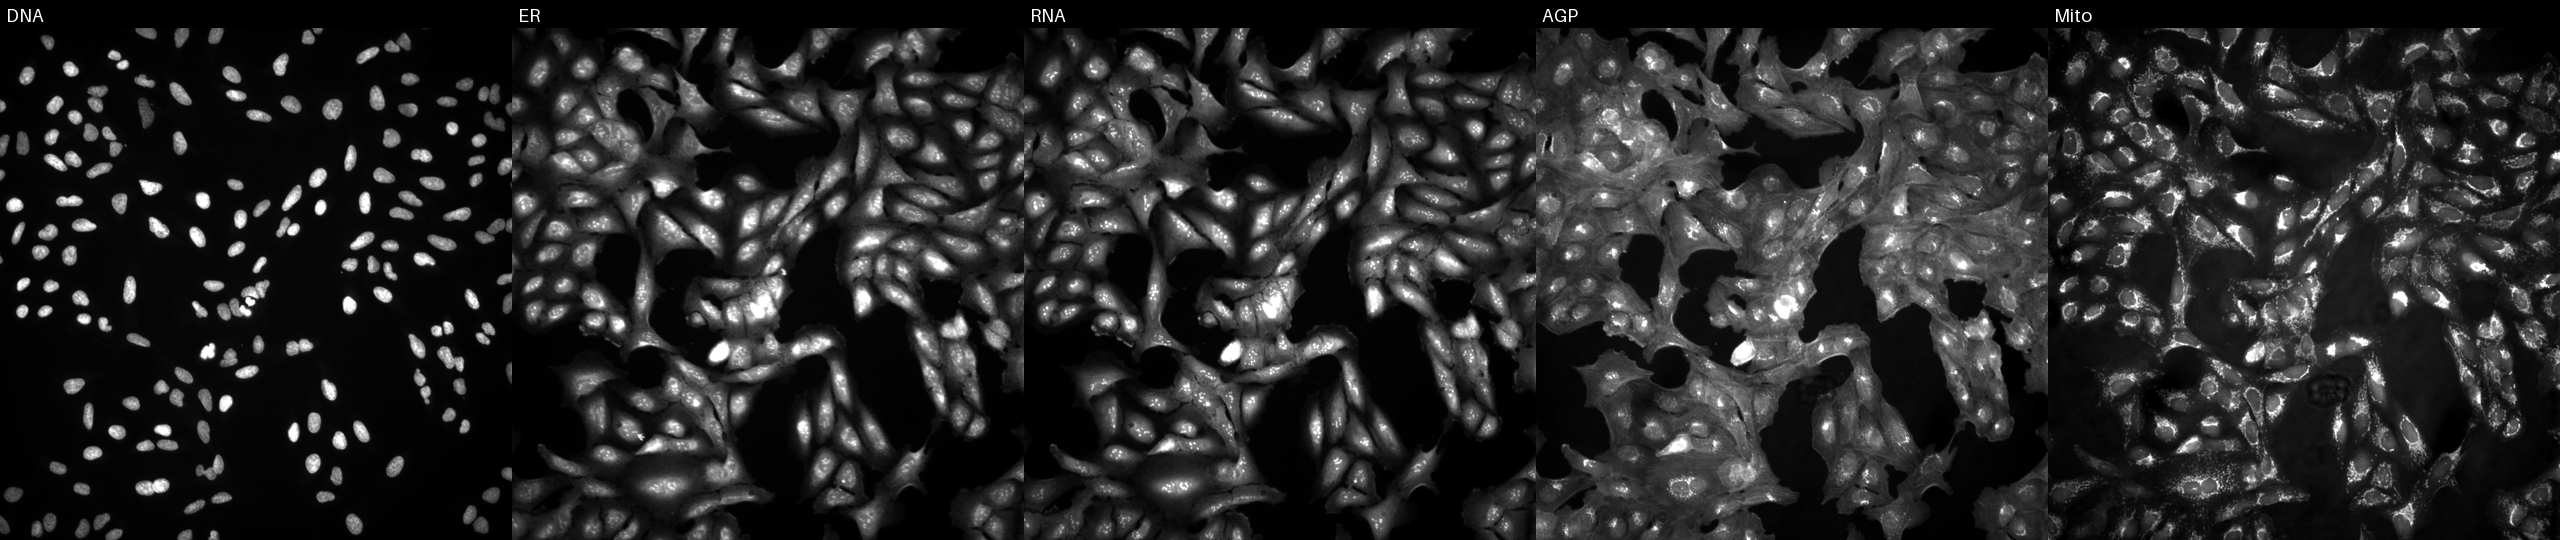
U2OS cells, Cell Painting assay, in an empty control well (no perturbation). The five panels, left to right, show DNA (nuclei); ER (endoplasmic reticulum); RNA (nucleoli and cytoplasmic RNA); AGP (actin cytoskeleton, Golgi, and plasma membrane); Mito (mitochondria). Each panel is percentile-stretched 16-bit fluorescence.